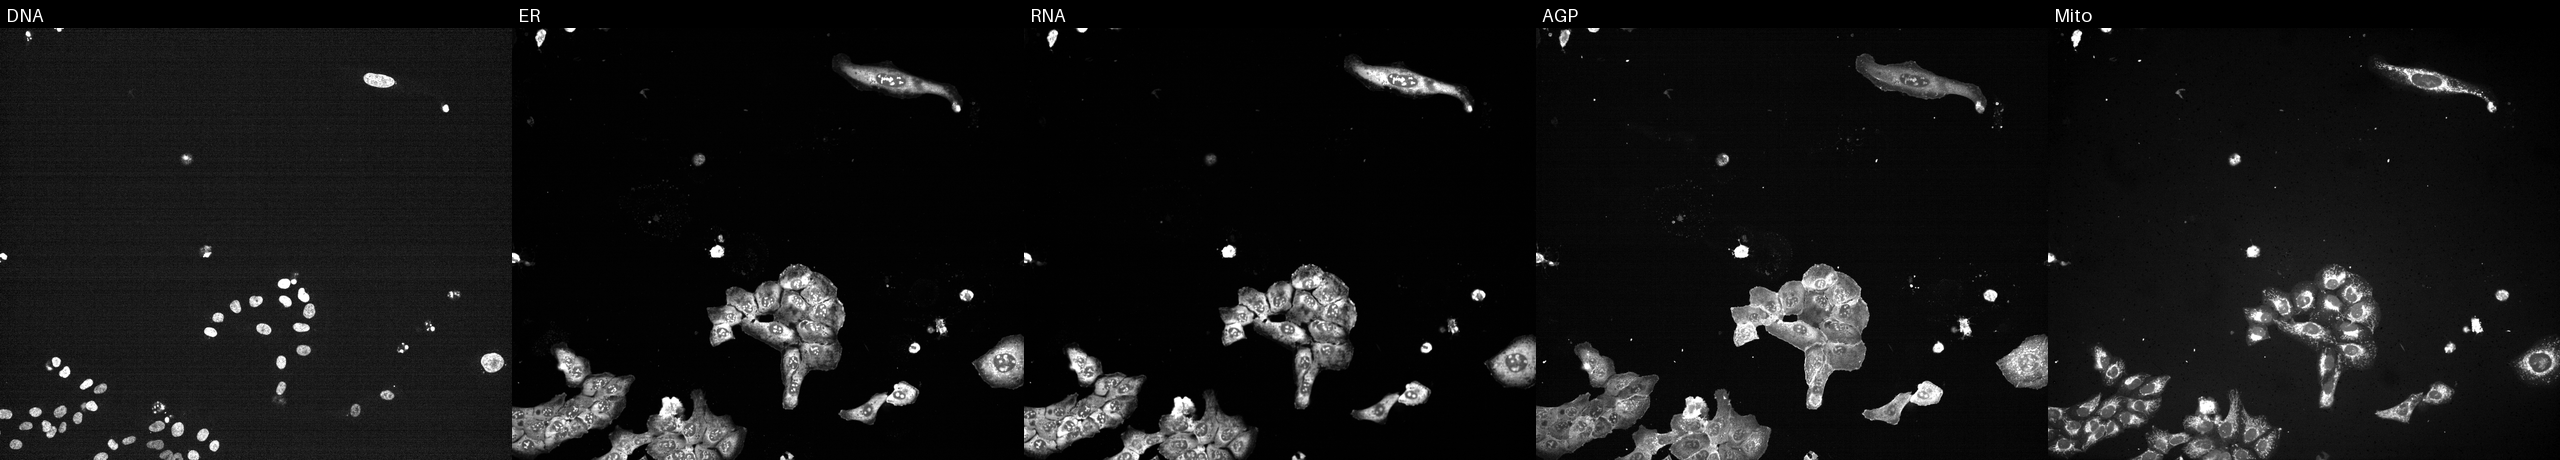
Channels (left→right): Hoechst 33342, concanavalin A, SYTO 14, phalloidin and WGA, MitoTracker. U2OS osteosarcoma cells with PLK1 knocked out by CRISPR (positive control) (JUMP id JCP2022_805264). Cell Painting assay, JUMP-CP dataset.